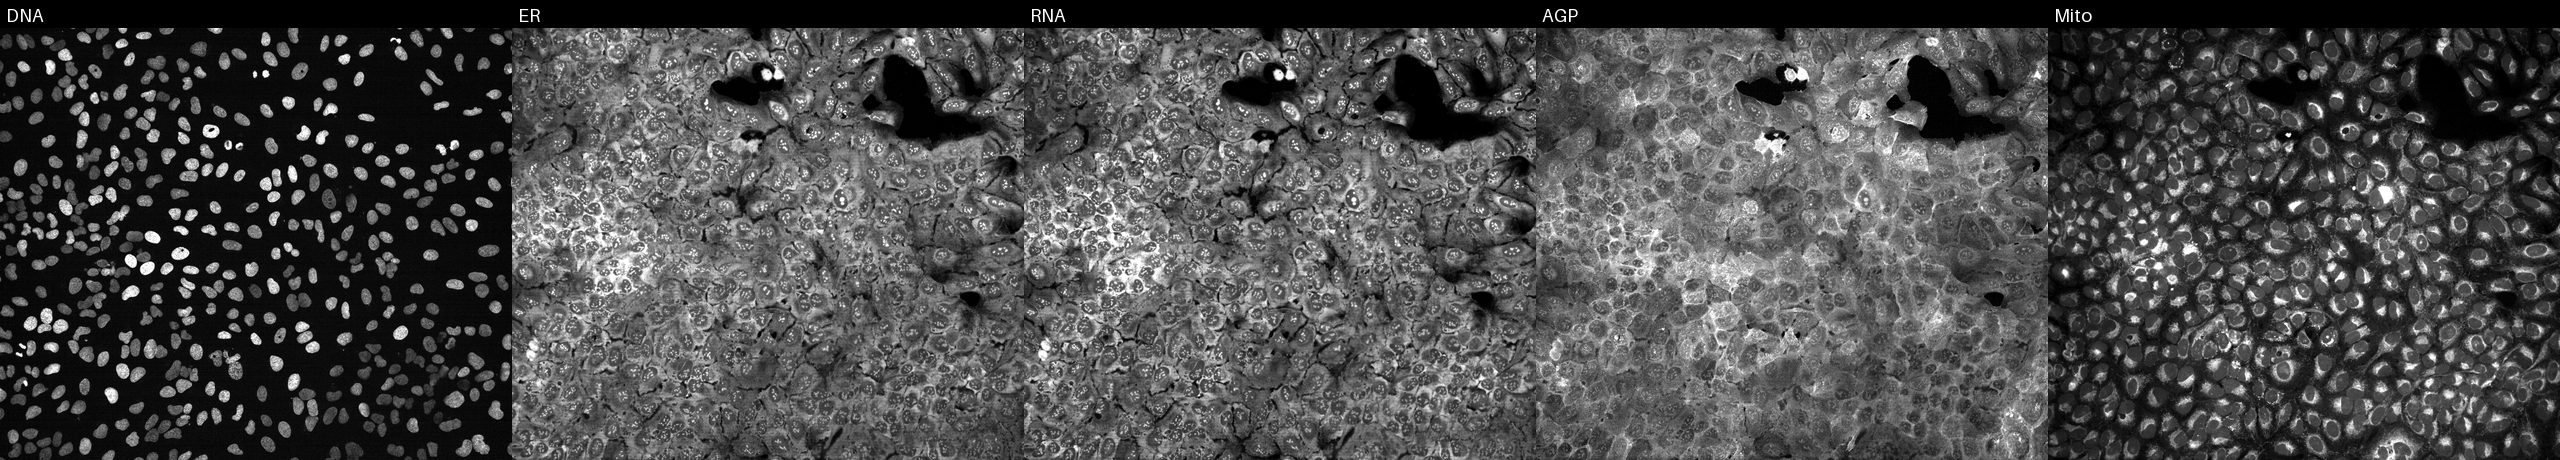
Channels (left→right): DNA, ER, RNA, AGP, and Mito. U2OS osteosarcoma cells with NLRP14 knocked out by CRISPR (JUMP id JCP2022_804605). Cell Painting assay, JUMP-CP dataset. Source 13, plate CP-CC9-R2-02, well I15.